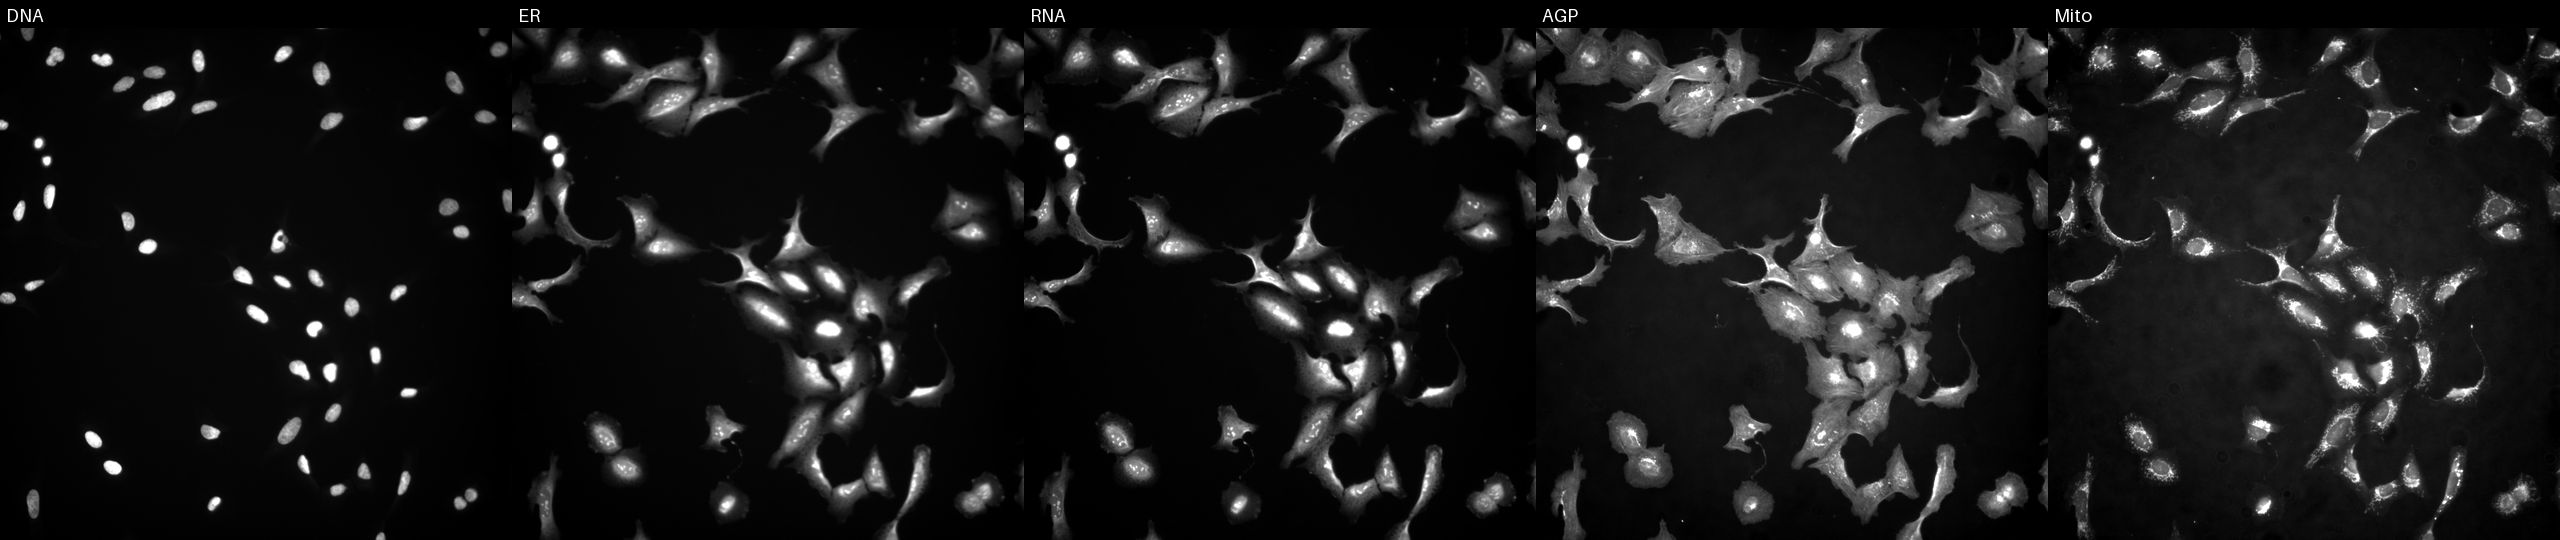
High-content fluorescence microscopy (Cell Painting). Cell line: U2OS. Perturbation: transduced with an ORF construct for DR1 (JUMP id JCP2022_900431). Channels (left→right): Hoechst 33342, concanavalin A, SYTO 14, phalloidin and WGA, MitoTracker.